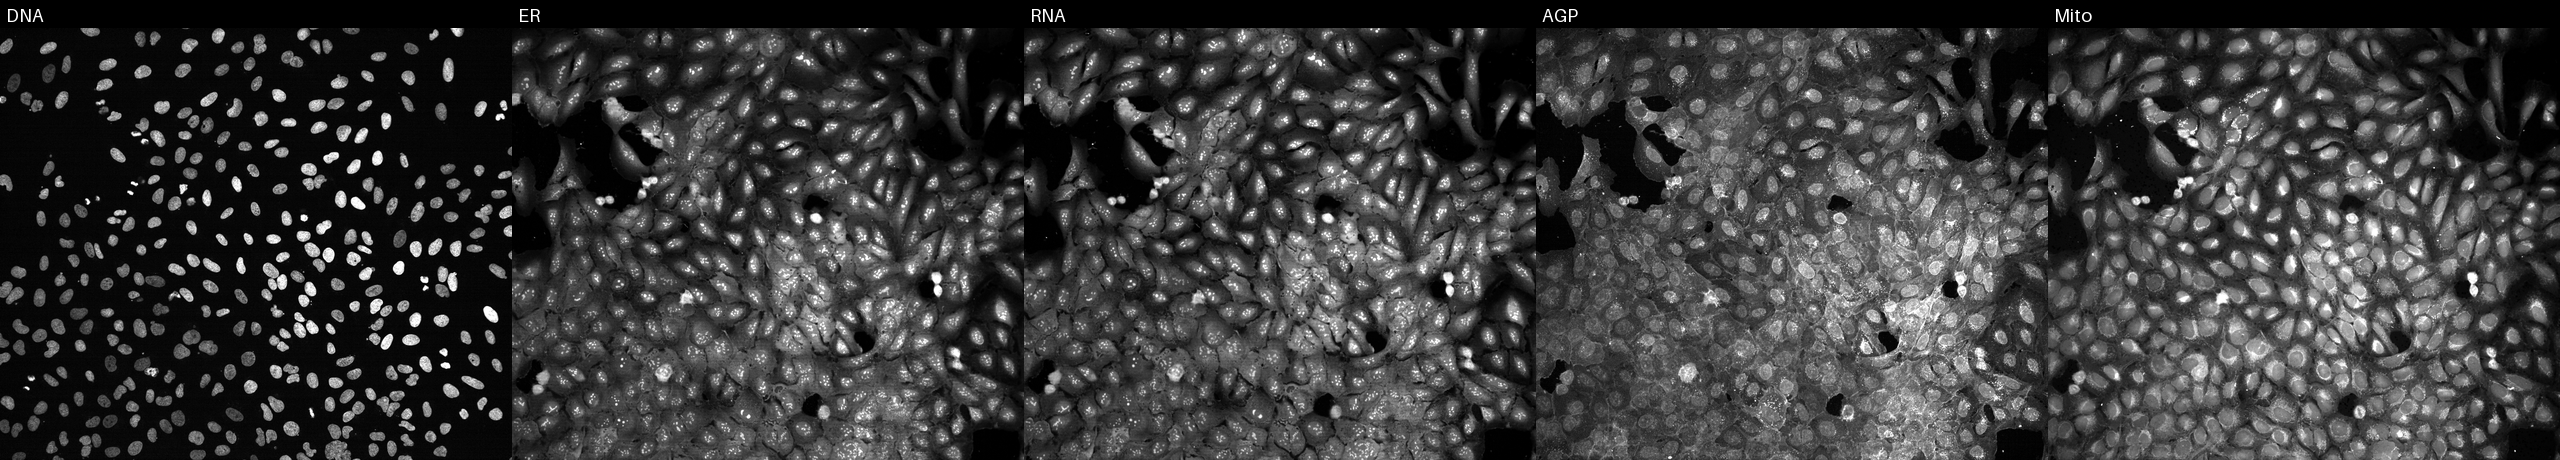
High-content fluorescence microscopy (Cell Painting). Cell line: U2OS. Perturbation: following CRISPR knockout of APOBEC1 (JUMP id JCP2022_800515). Channels (left→right): Hoechst 33342, concanavalin A, SYTO 14, phalloidin and WGA, MitoTracker.